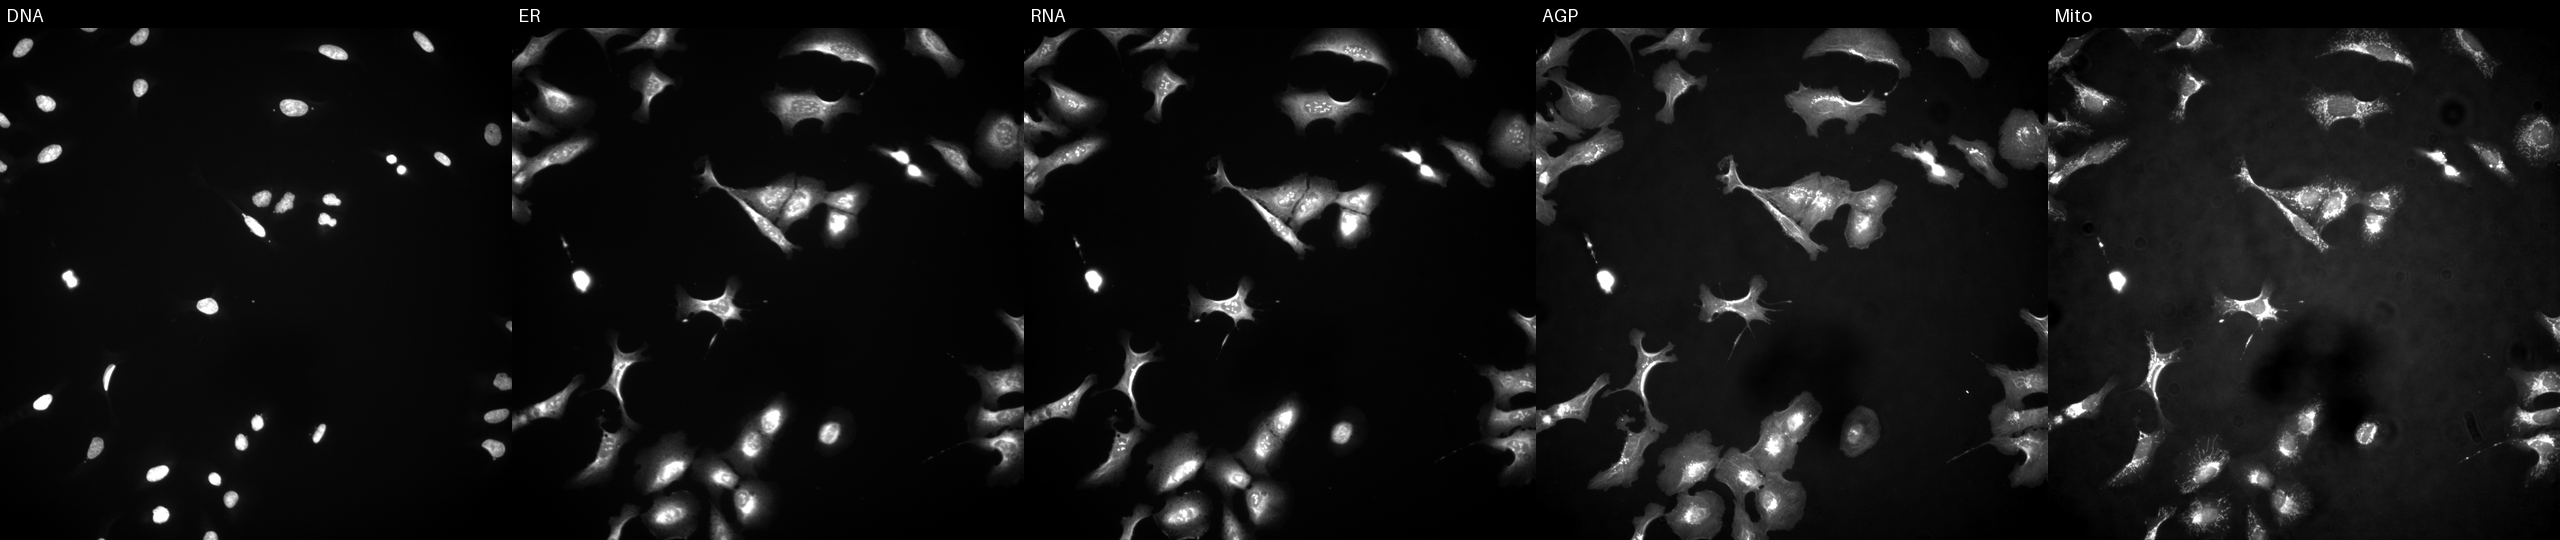
The five panels, left to right, show DNA (nuclei); ER (endoplasmic reticulum); RNA (nucleoli and cytoplasmic RNA); AGP (actin cytoskeleton, Golgi, and plasma membrane); Mito (mitochondria). U2OS osteosarcoma cells transduced with an ORF construct for IL23R. Cell Painting assay, JUMP-CP dataset.